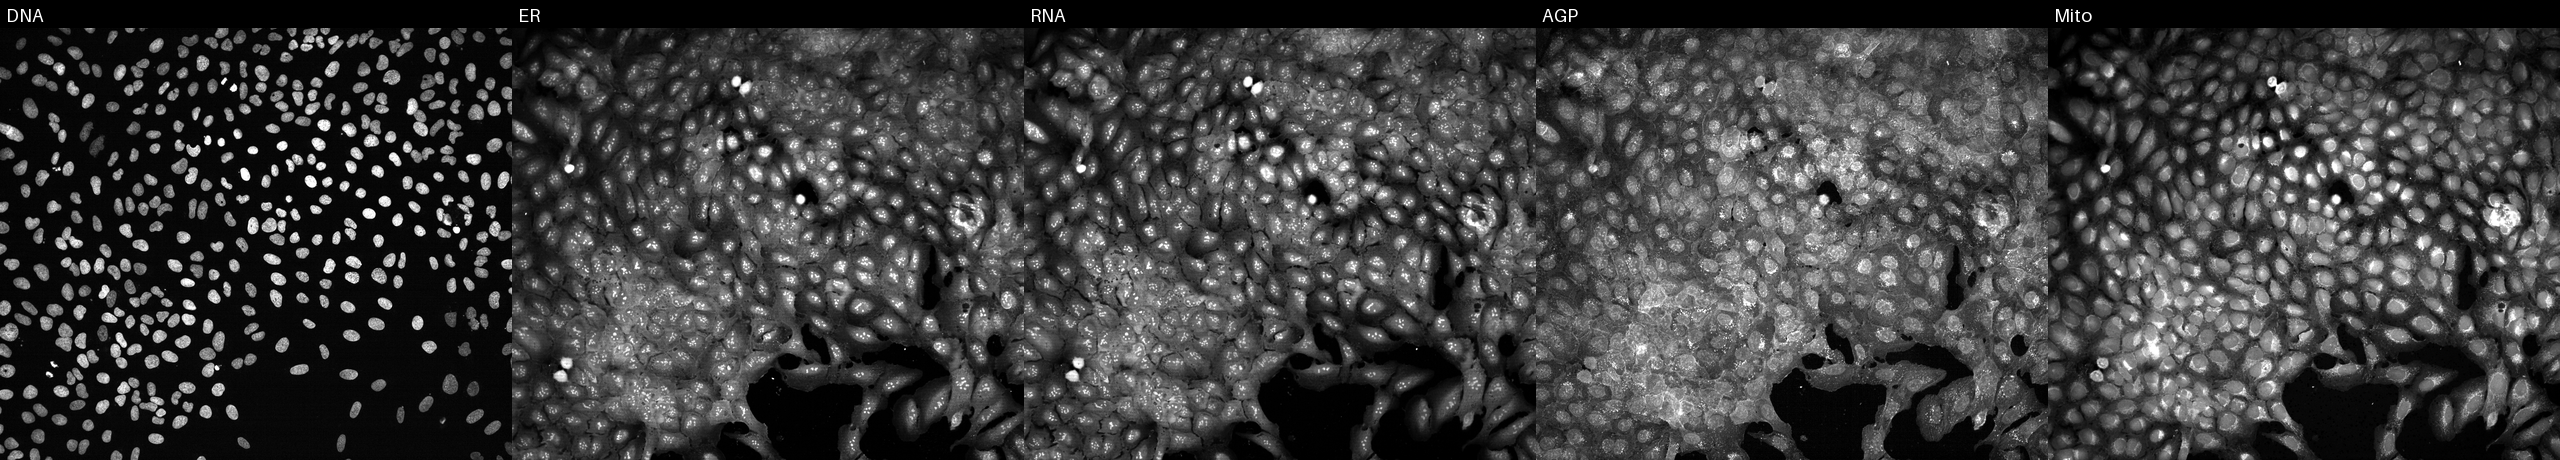
Five-channel Cell Painting image of U2OS cells following CRISPR knockout of NRGN. Panels show, left to right, DNA, ER, RNA, AGP, and Mito. Source 13, plate CP-CC9-R1-02, well N10.